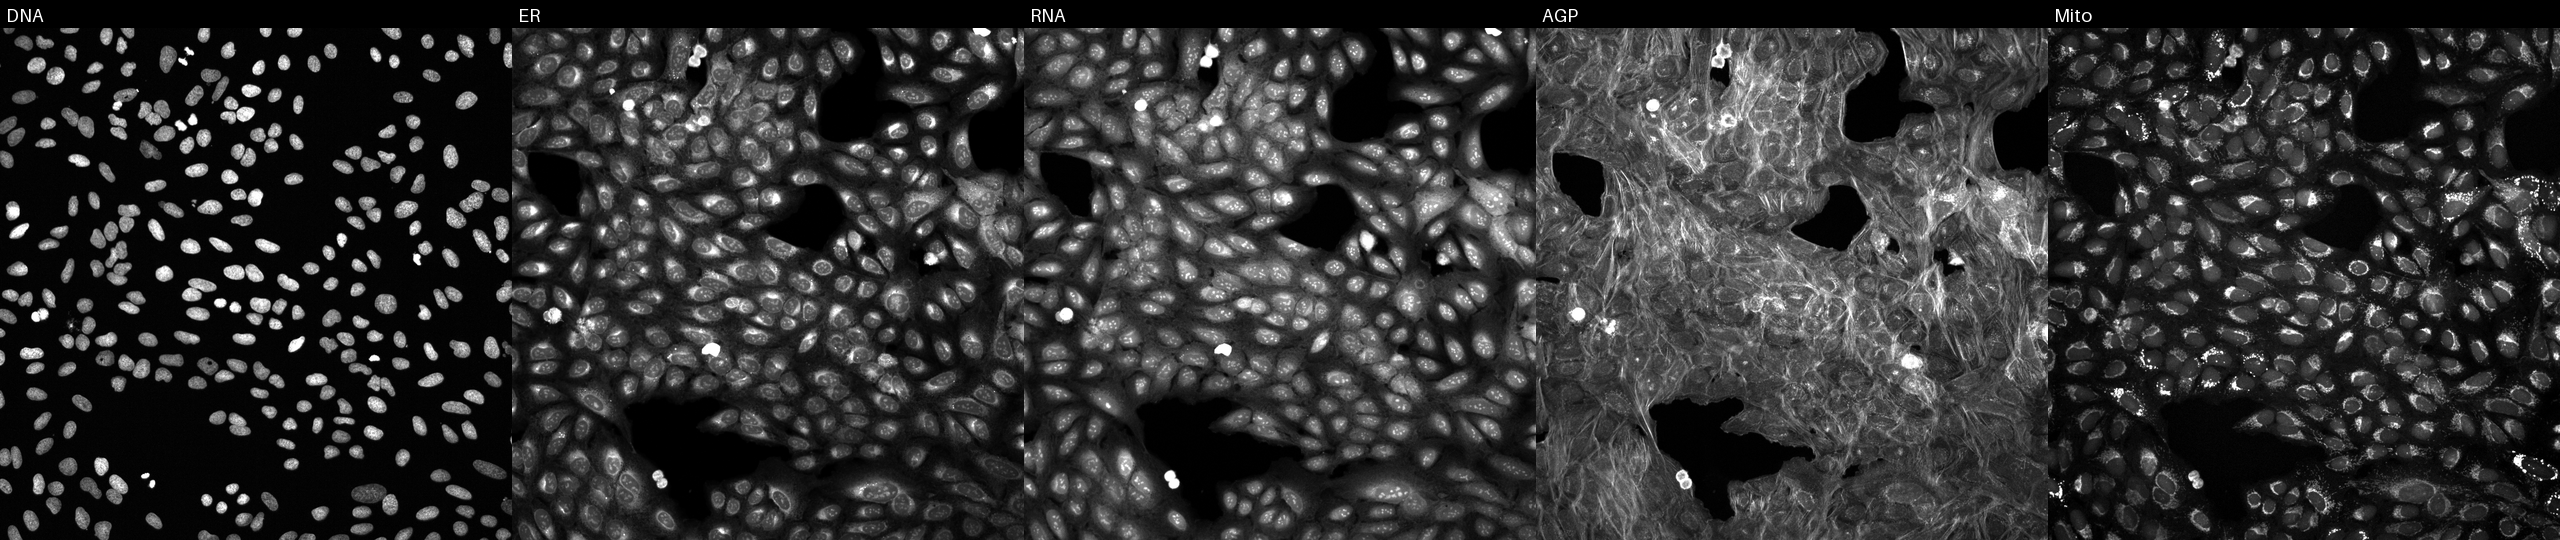
JUMP Cell Painting — TARGET2 plate. U2OS cells perturbed with a small-molecule compound (InChIKey JUUFBMODXQKSTD-UHFFFAOYSA-N) (JUMP id JCP2022_042261). Channels (left→right): Hoechst 33342, concanavalin A, SYTO 14, phalloidin and WGA, MitoTracker.